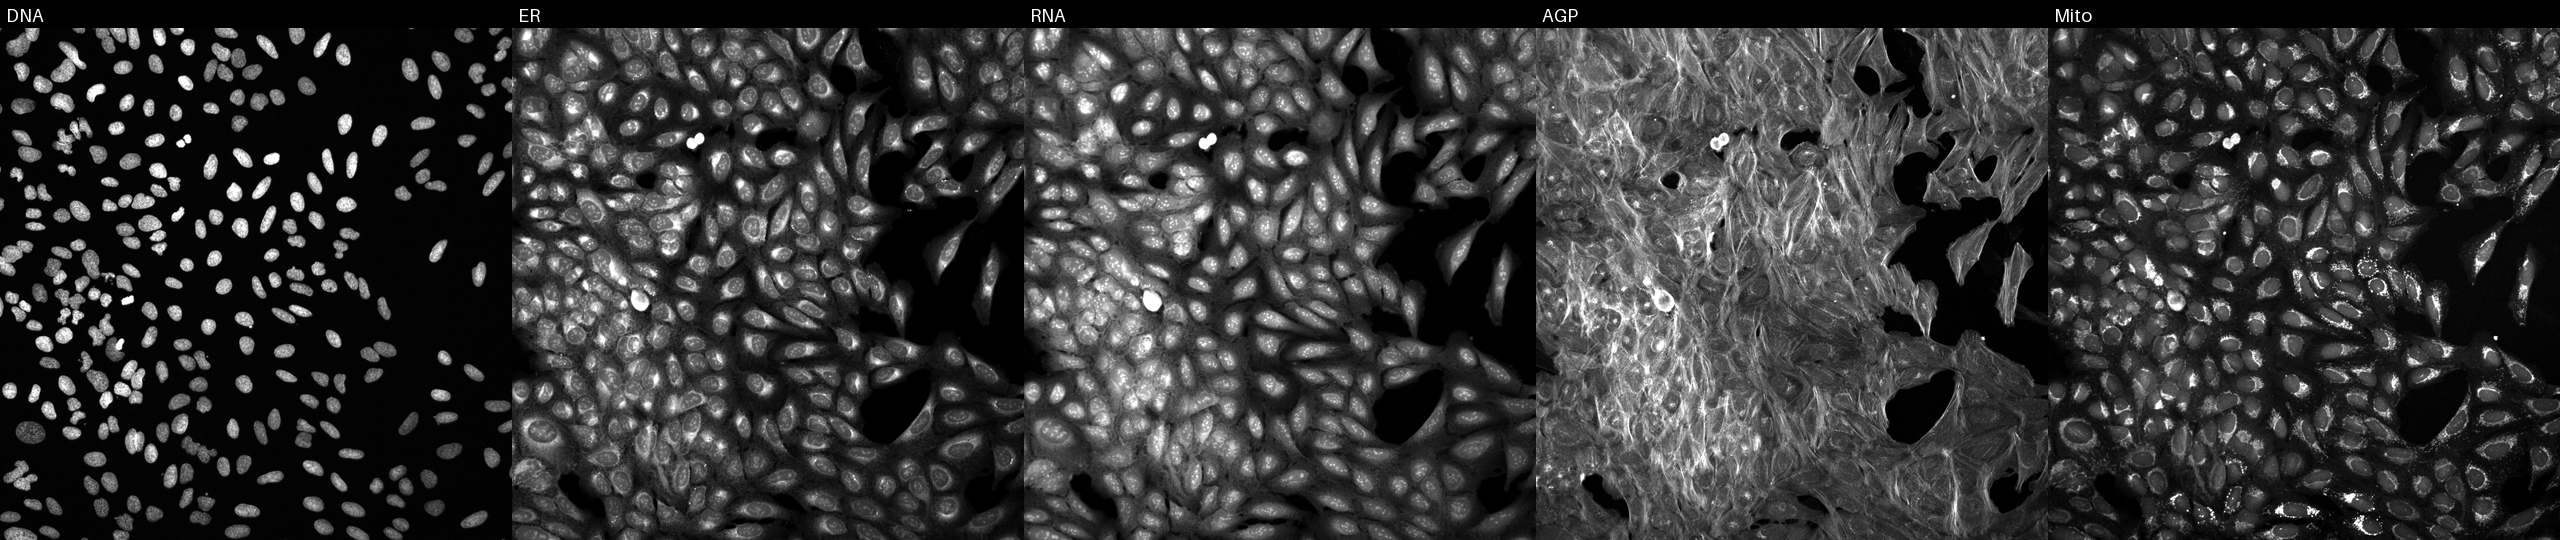
This image strip shows the five Cell Painting channels for a single field of U2OS cells treated with a small-molecule compound (JUMP id JCP2022_034709). From left to right: Hoechst 33342, concanavalin A, SYTO 14, phalloidin and WGA, MitoTracker.